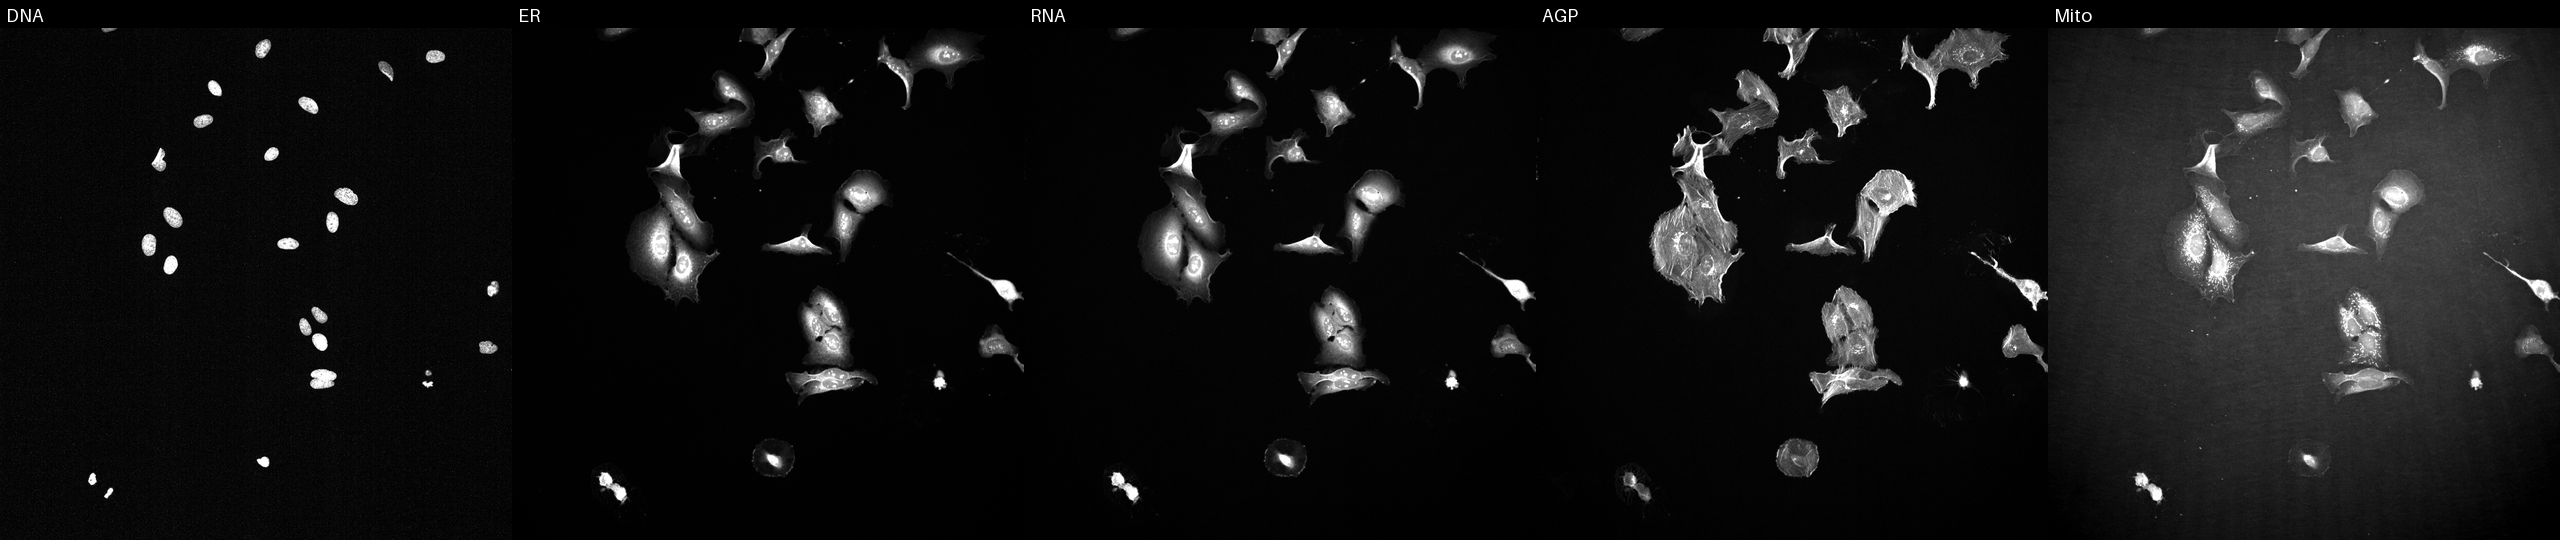
This image strip shows the five Cell Painting channels for a single field of U2OS cells treated with a small-molecule compound (InChIKey MAASHDQFQDDECQ-UHFFFAOYSA-N). Panels show, left to right, DNA (nuclei); ER (endoplasmic reticulum); RNA (nucleoli and cytoplasmic RNA); AGP (actin cytoskeleton, Golgi, and plasma membrane); Mito (mitochondria).